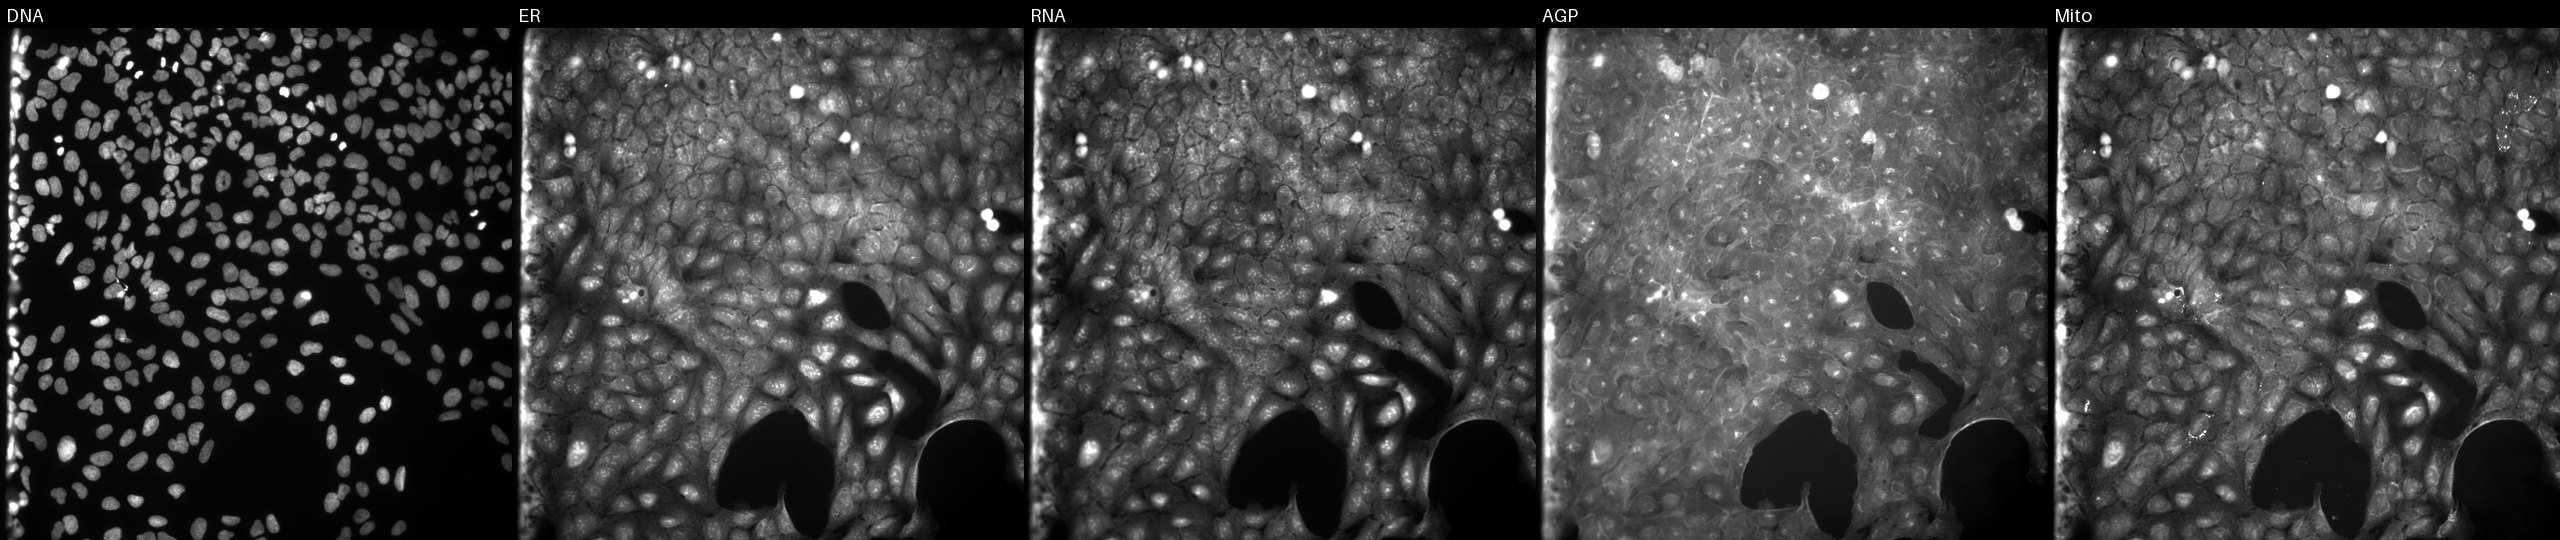
Five-channel Cell Painting image of U2OS cells exposed to a small-molecule compound [SMILES: CC(C)Oc1ccccc1NC(=O)CSc1nccn1C]. Channels (left→right): DNA, ER, RNA, AGP, and Mito.